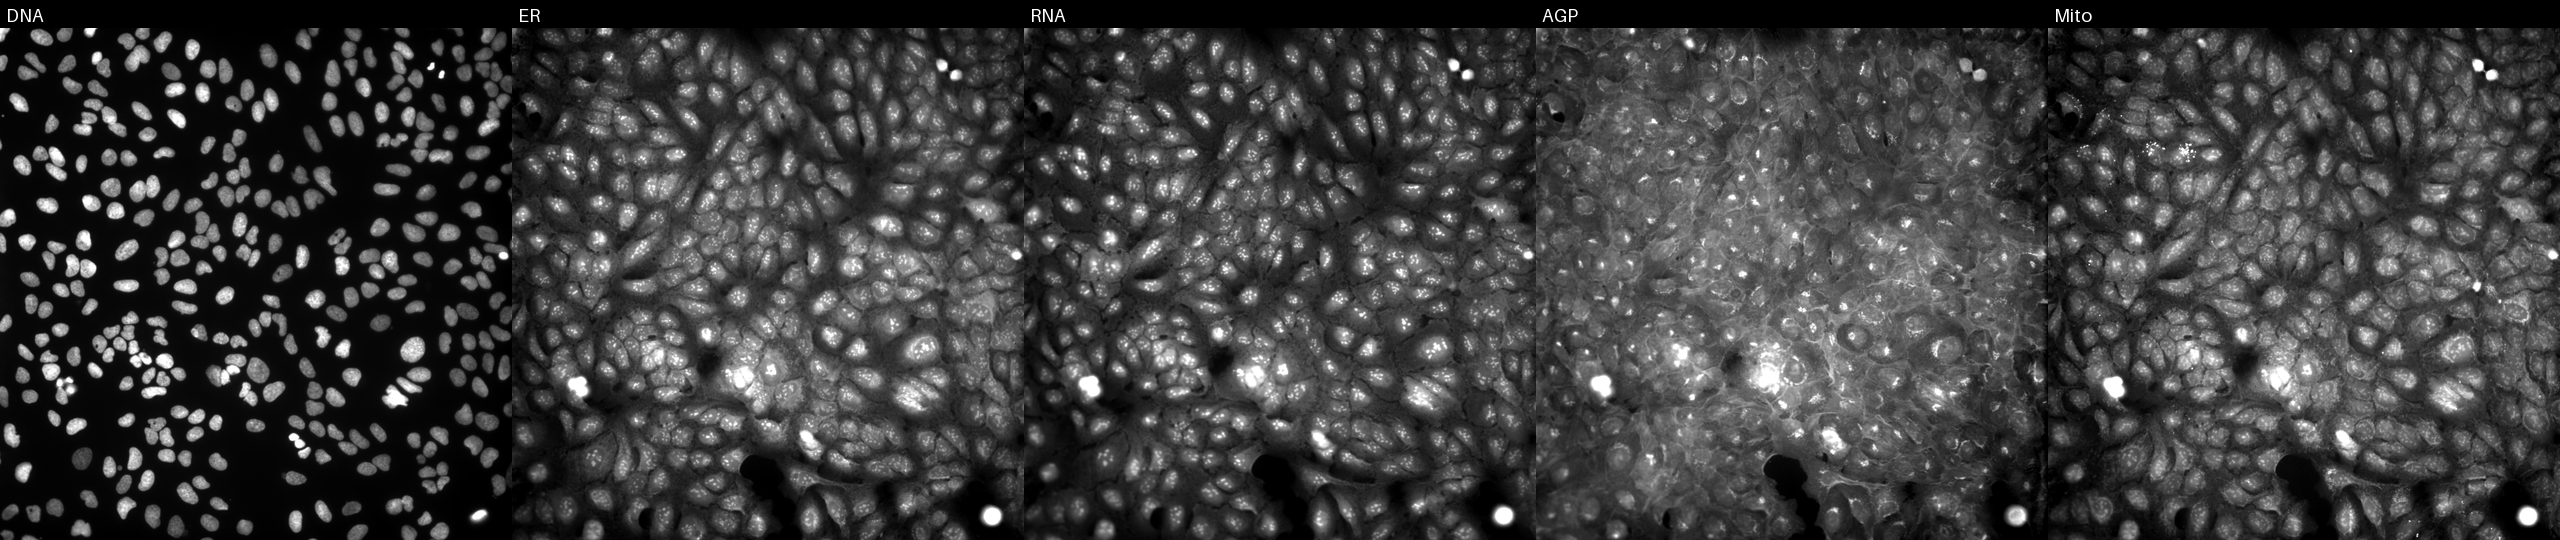
Five-channel Cell Painting image of U2OS cells treated with a small-molecule compound (InChIKey IDOMJIOORUVCPK-UHFFFAOYSA-N) [SMILES: CCOC(=O)c1c(N2C(=O)C=CC2=O)sc(C)c1C] (JUMP id JCP2022_034373). Panels show, left to right, DNA, ER, RNA, AGP, and Mito.